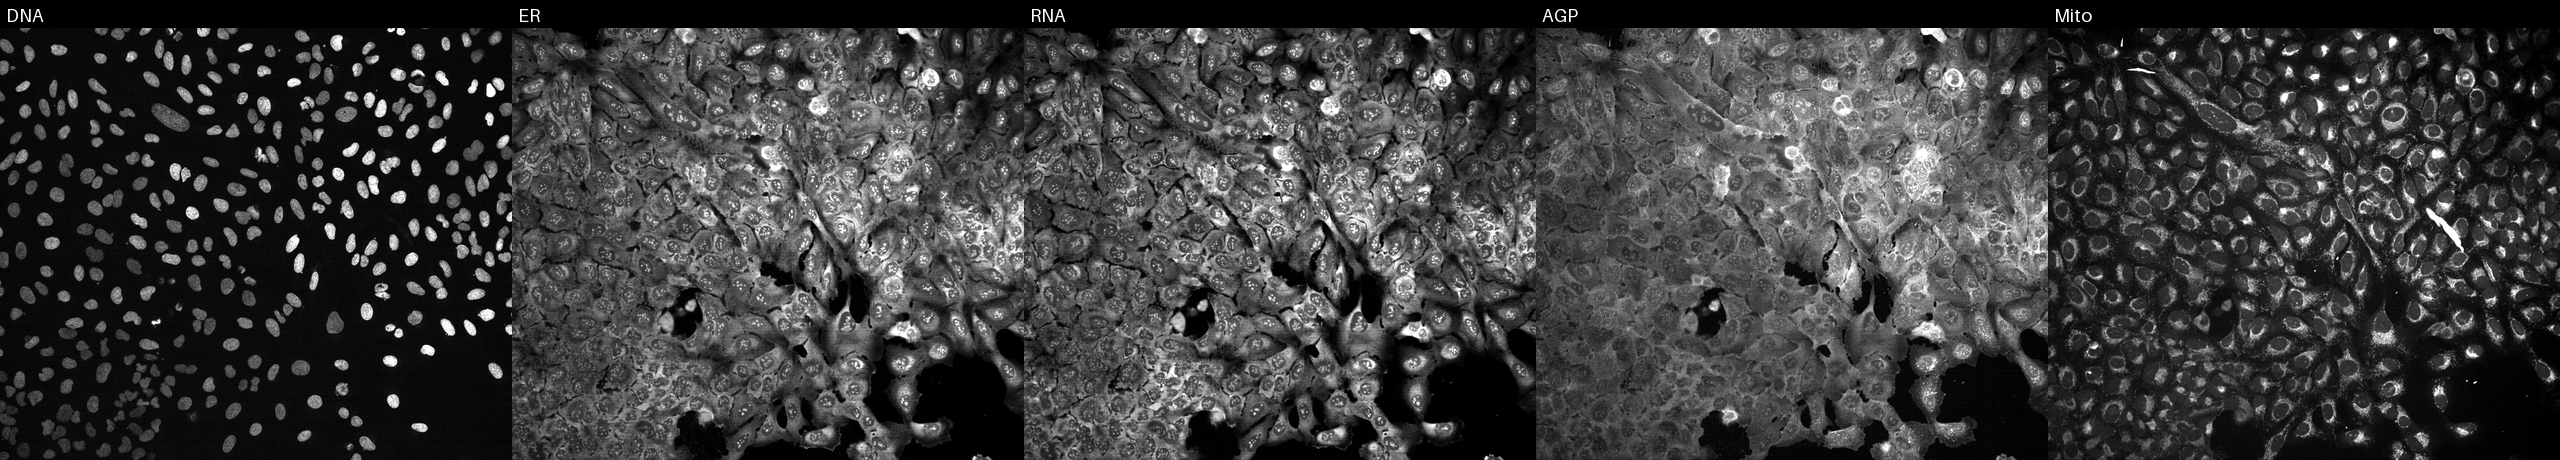
This image strip shows the five Cell Painting channels for a single field of U2OS cells following CRISPR knockout of FANCC. From left to right: DNA (nuclei); ER (endoplasmic reticulum); RNA (nucleoli and cytoplasmic RNA); AGP (actin cytoskeleton, Golgi, and plasma membrane); Mito (mitochondria). Source 13, plate CP-CC9-R3-01, well M06.